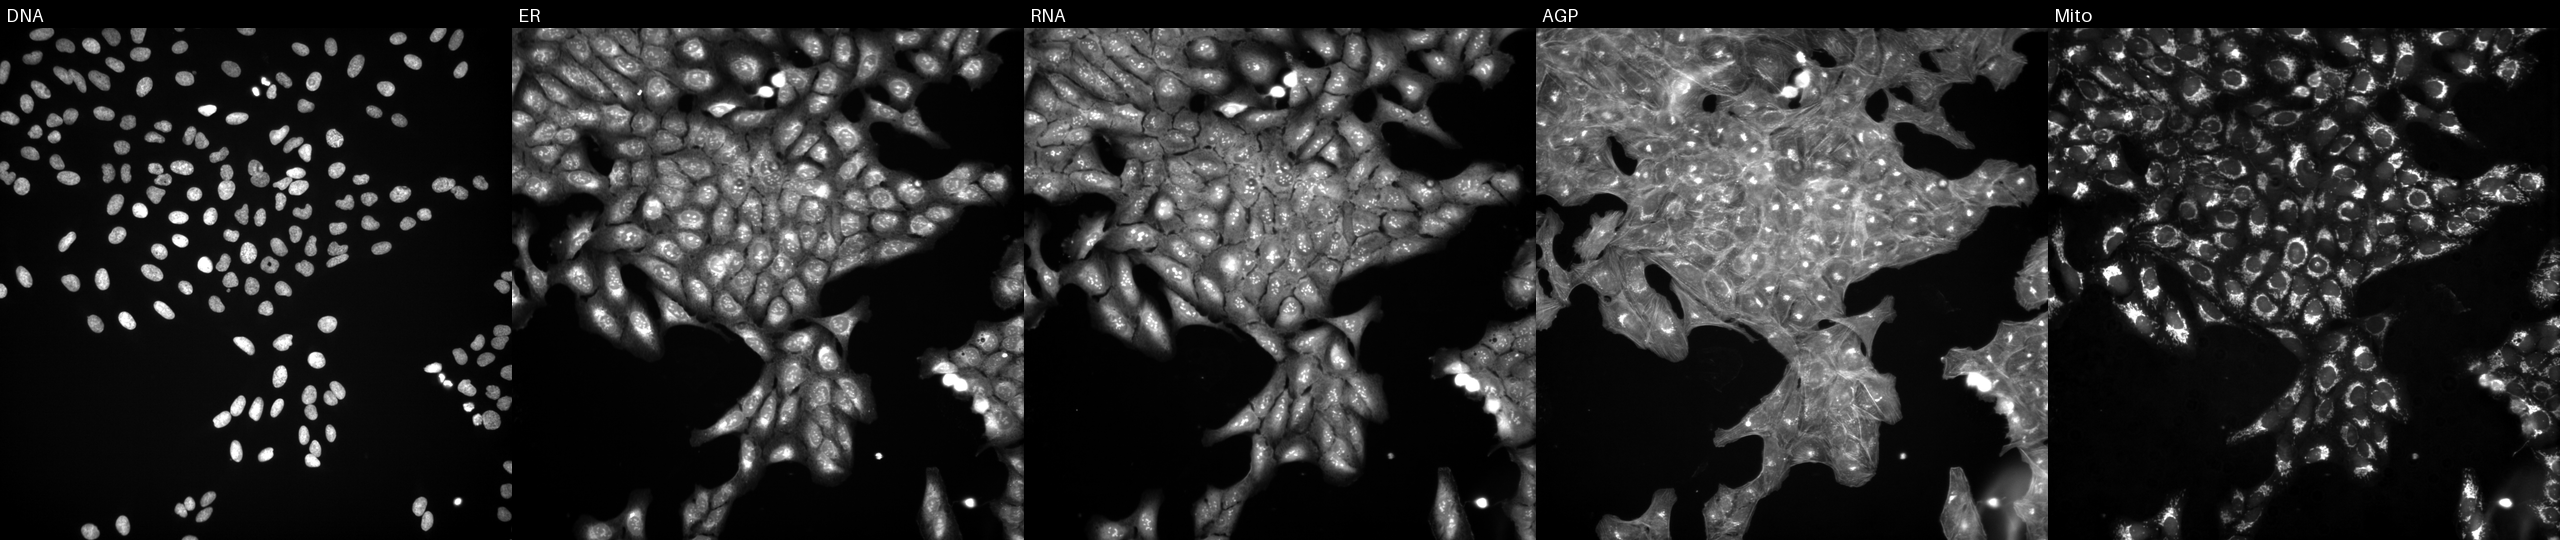
U2OS cells, Cell Painting assay, treated with DMSO vehicle only (negative control) (JUMP id JCP2022_033924). The five panels, left to right, show Hoechst 33342, concanavalin A, SYTO 14, phalloidin and WGA, MitoTracker. Each panel is percentile-stretched 16-bit fluorescence. Source 3, plate JCPQC051, well N20.